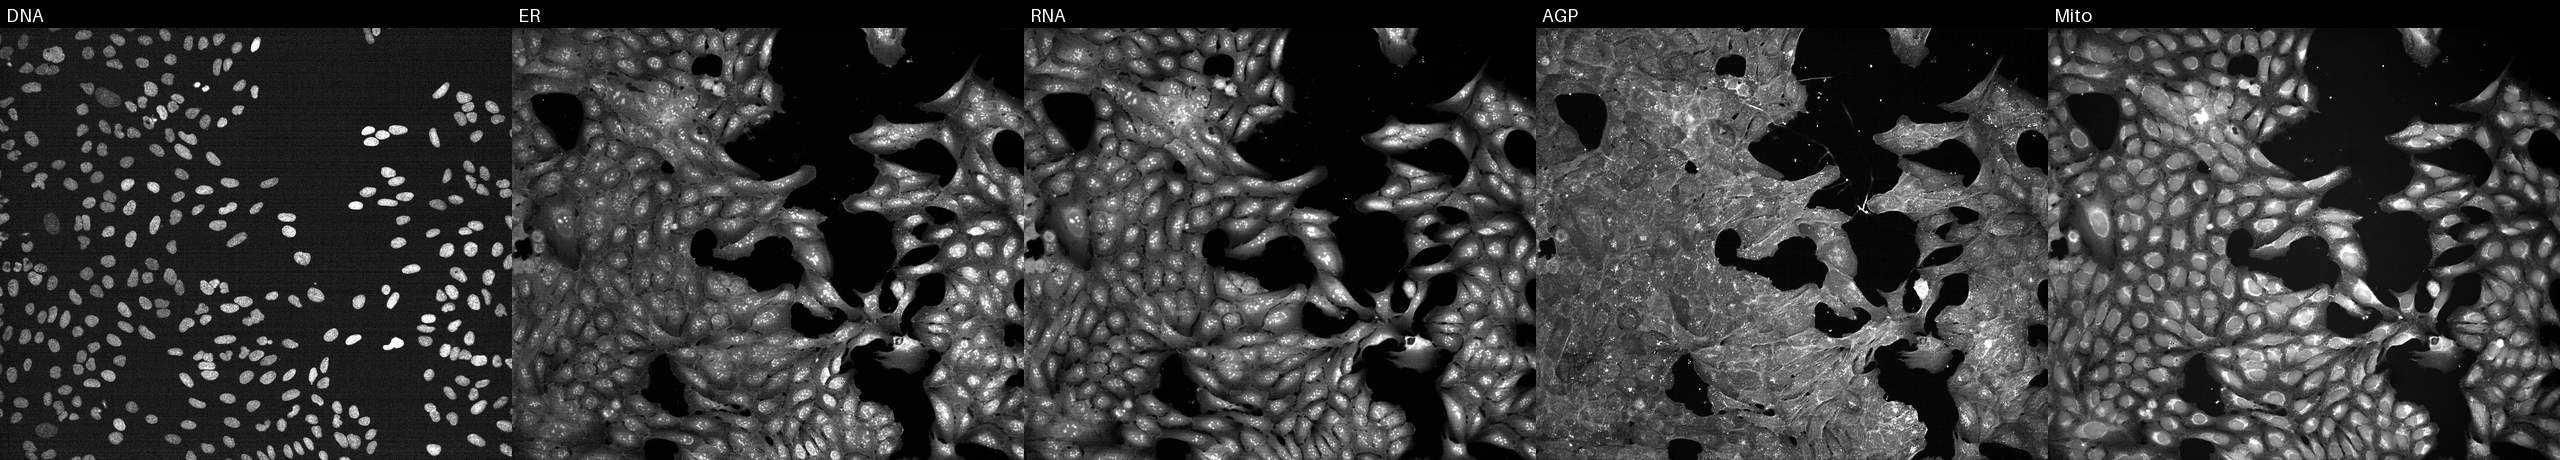
Five-channel Cell Painting image of U2OS cells treated with a small-molecule compound (InChIKey QIHBWVVVRYYYRO-UHFFFAOYSA-N) (JUMP id JCP2022_073628). From left to right: Hoechst 33342, concanavalin A, SYTO 14, phalloidin and WGA, MitoTracker.